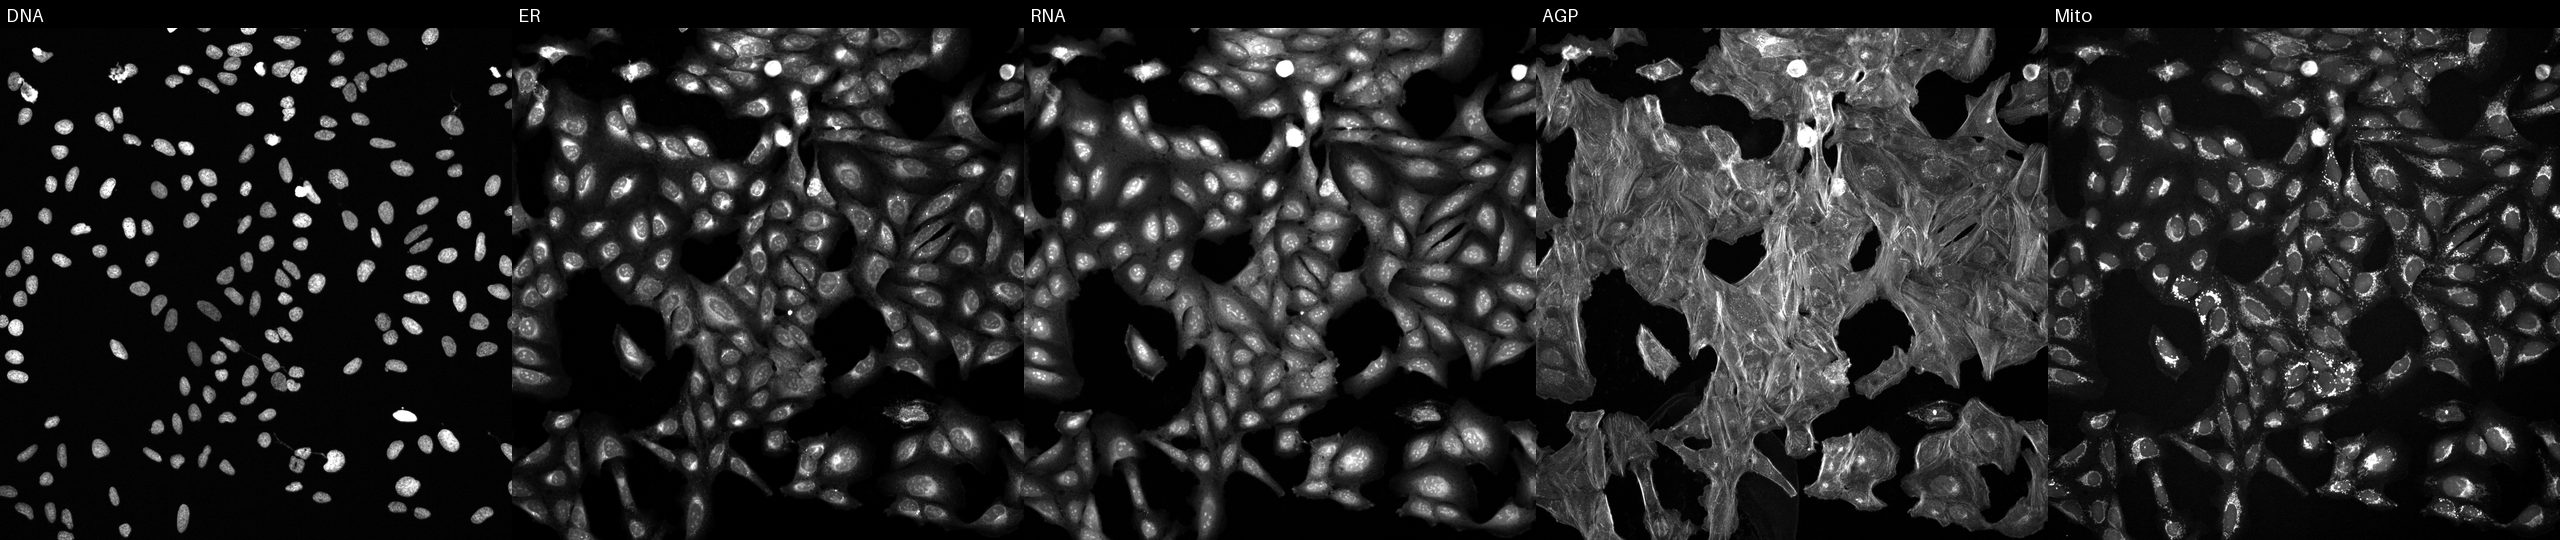
Five-channel Cell Painting image of U2OS cells perturbed with a small-molecule compound (JUMP id JCP2022_049914). The five panels, left to right, show DNA, ER, RNA, AGP, and Mito.